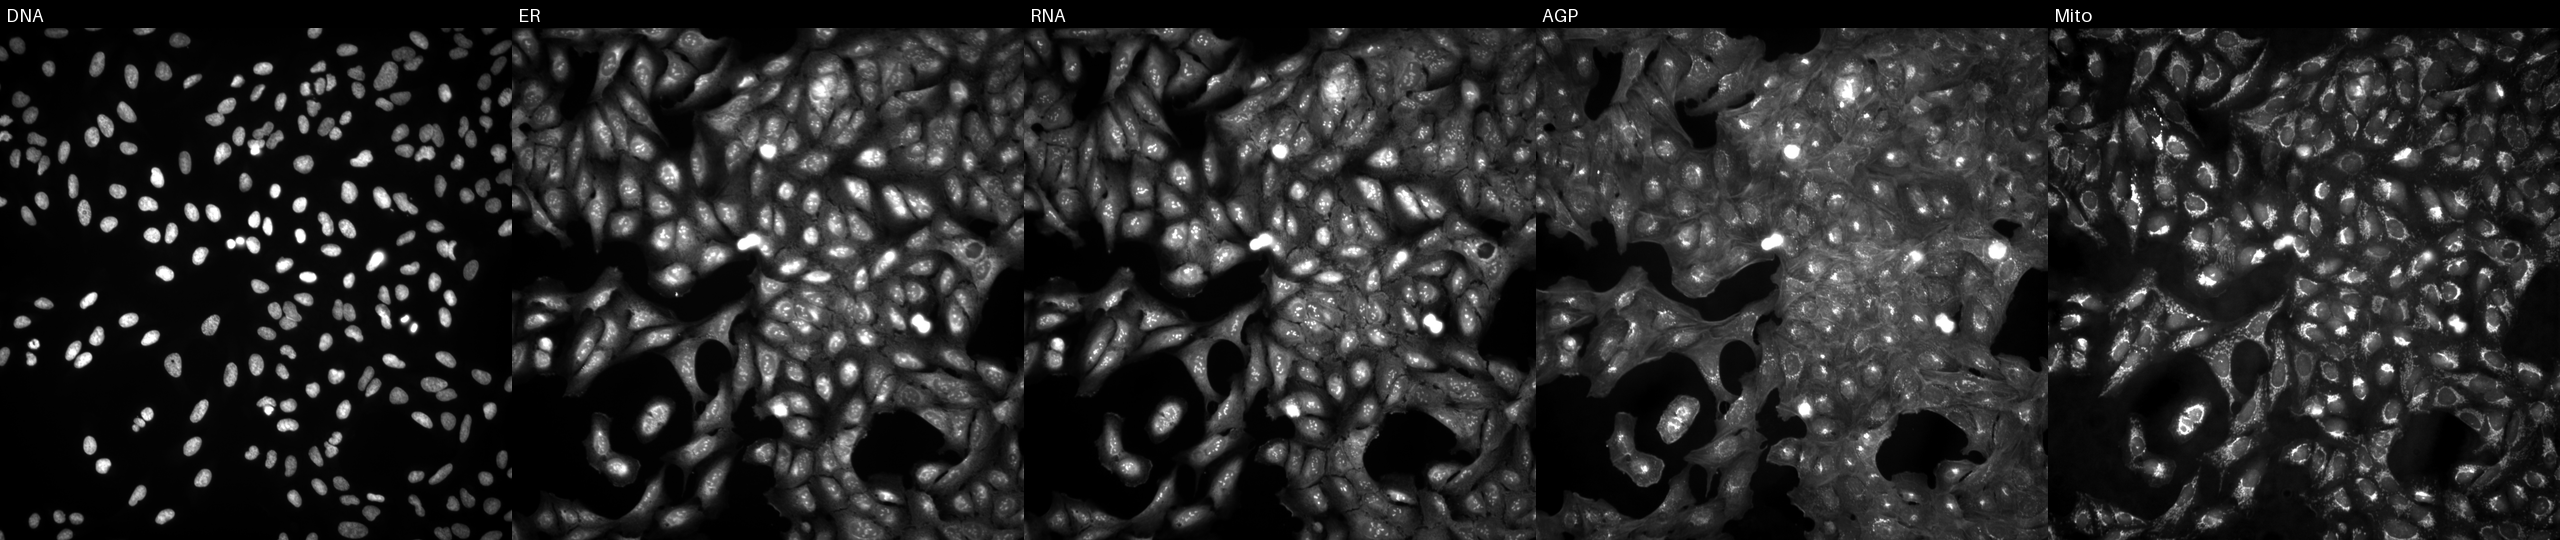
High-content fluorescence microscopy (Cell Painting). Cell line: U2OS. Perturbation: in an empty control well (no perturbation) (JUMP id JCP2022_999999). Panels show, left to right, DNA (nuclei); ER (endoplasmic reticulum); RNA (nucleoli and cytoplasmic RNA); AGP (actin cytoskeleton, Golgi, and plasma membrane); Mito (mitochondria).